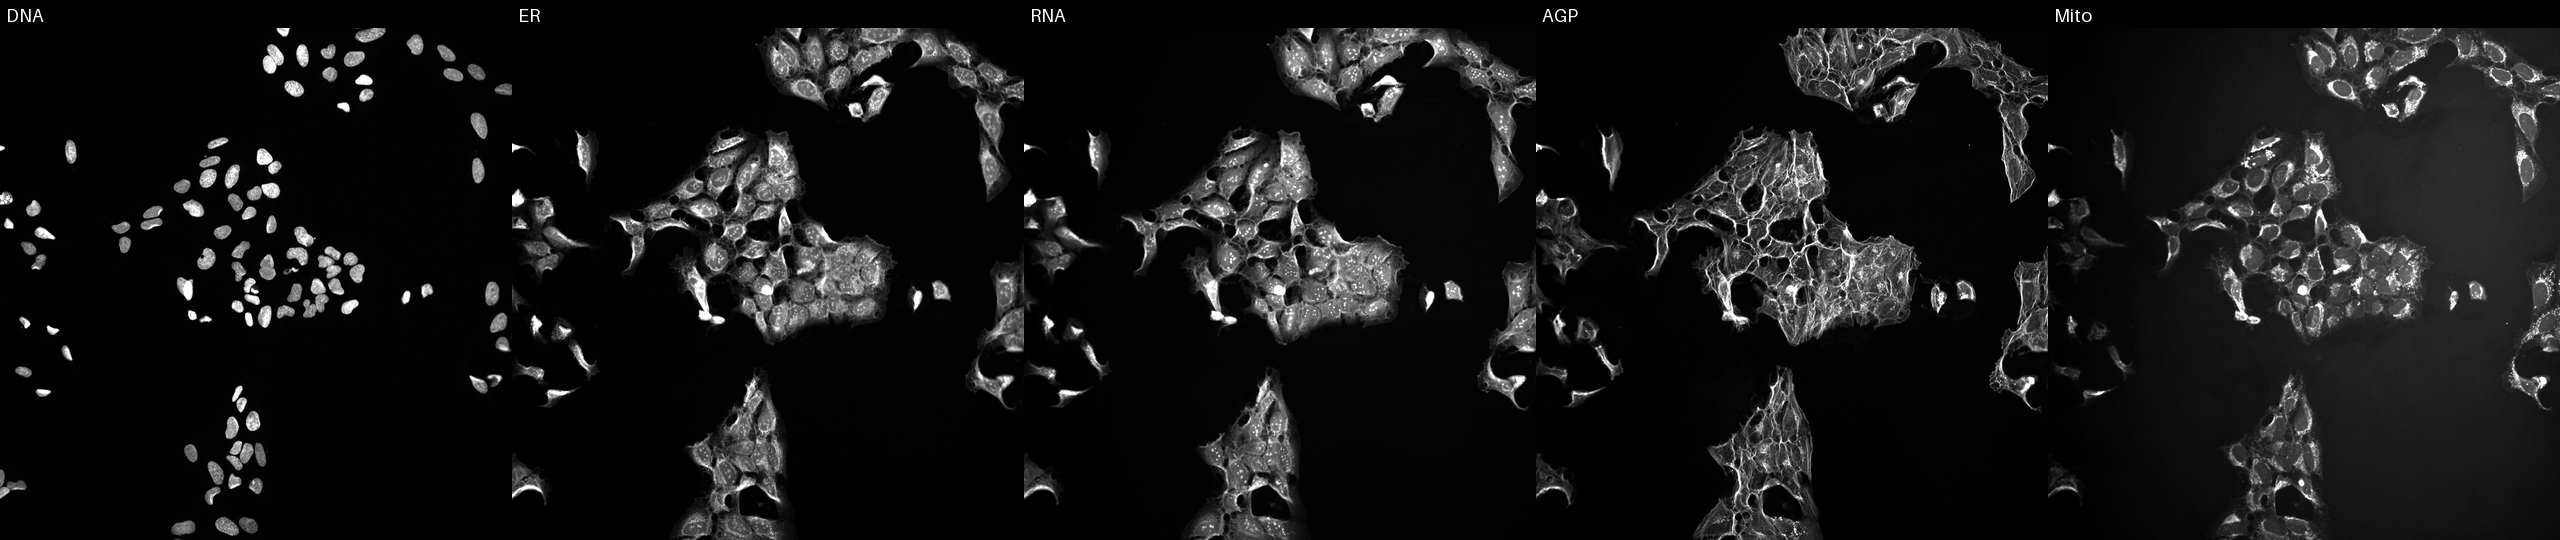
High-content fluorescence microscopy (Cell Painting). Cell line: U2OS. Perturbation: treated with a small-molecule compound (InChIKey XXJWYDDUDKYVKI-UHFFFAOYSA-N). Panels show, left to right, DNA, ER, RNA, AGP, and Mito.